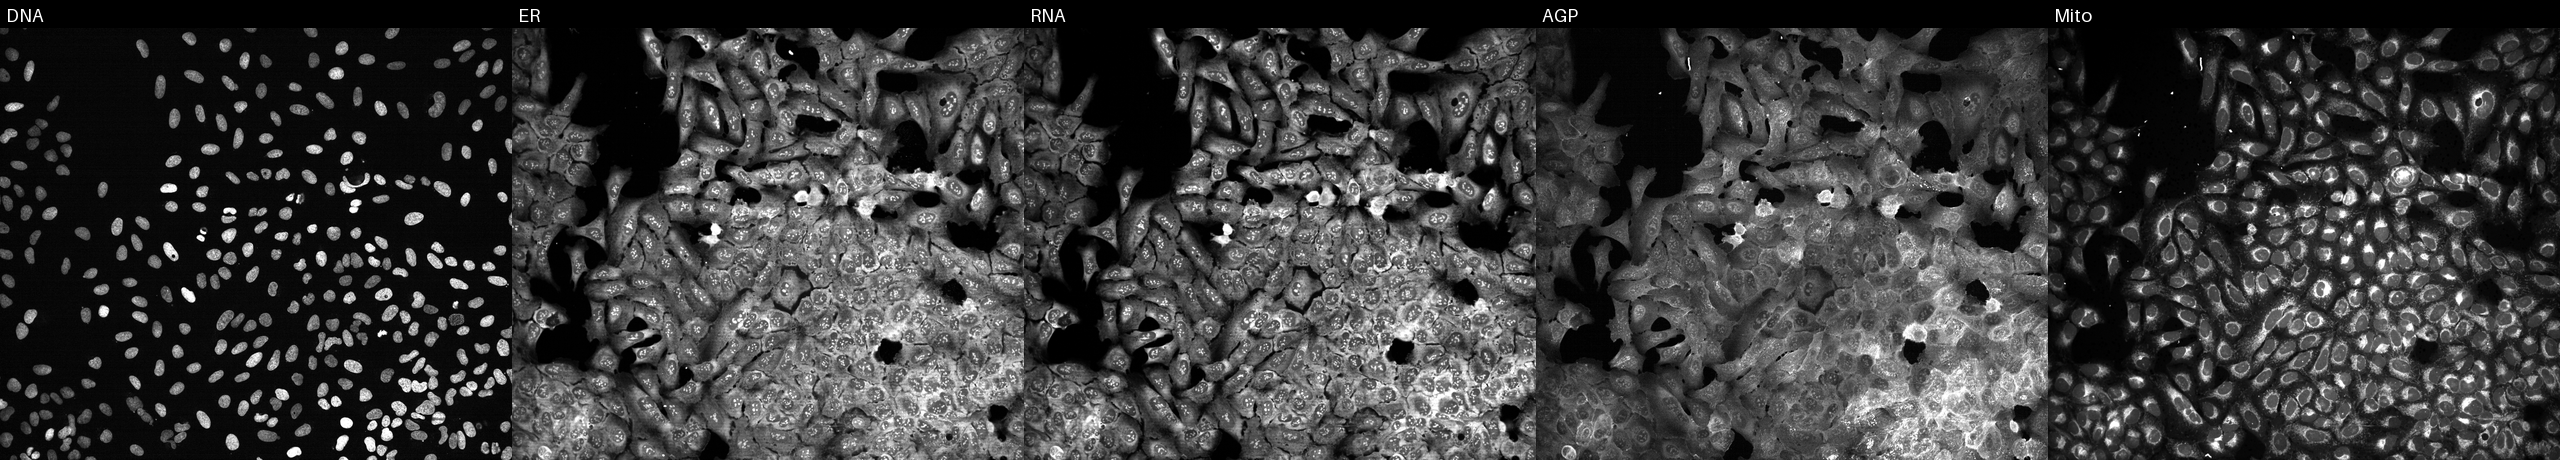
U2OS cells, Cell Painting assay, following CRISPR knockout of PTGIS (JUMP id JCP2022_805655). Panels show, left to right, Hoechst 33342, concanavalin A, SYTO 14, phalloidin and WGA, MitoTracker. Each panel is percentile-stretched 16-bit fluorescence. Source 13, plate CP-CC9-R2-01, well F17.